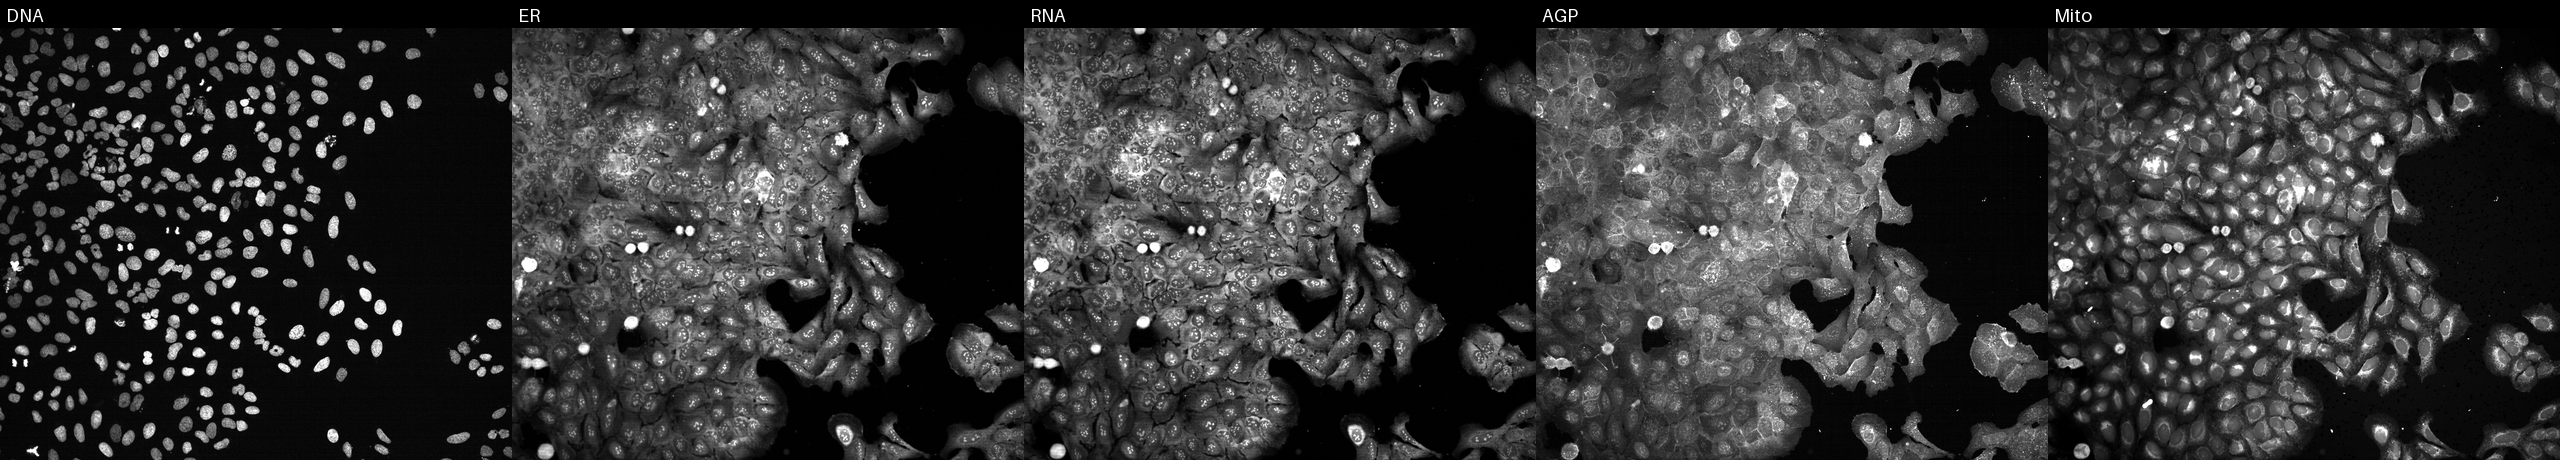
Five-channel Cell Painting image of U2OS cells following CRISPR knockout of SLC23A3. From left to right: Hoechst 33342, concanavalin A, SYTO 14, phalloidin and WGA, MitoTracker.